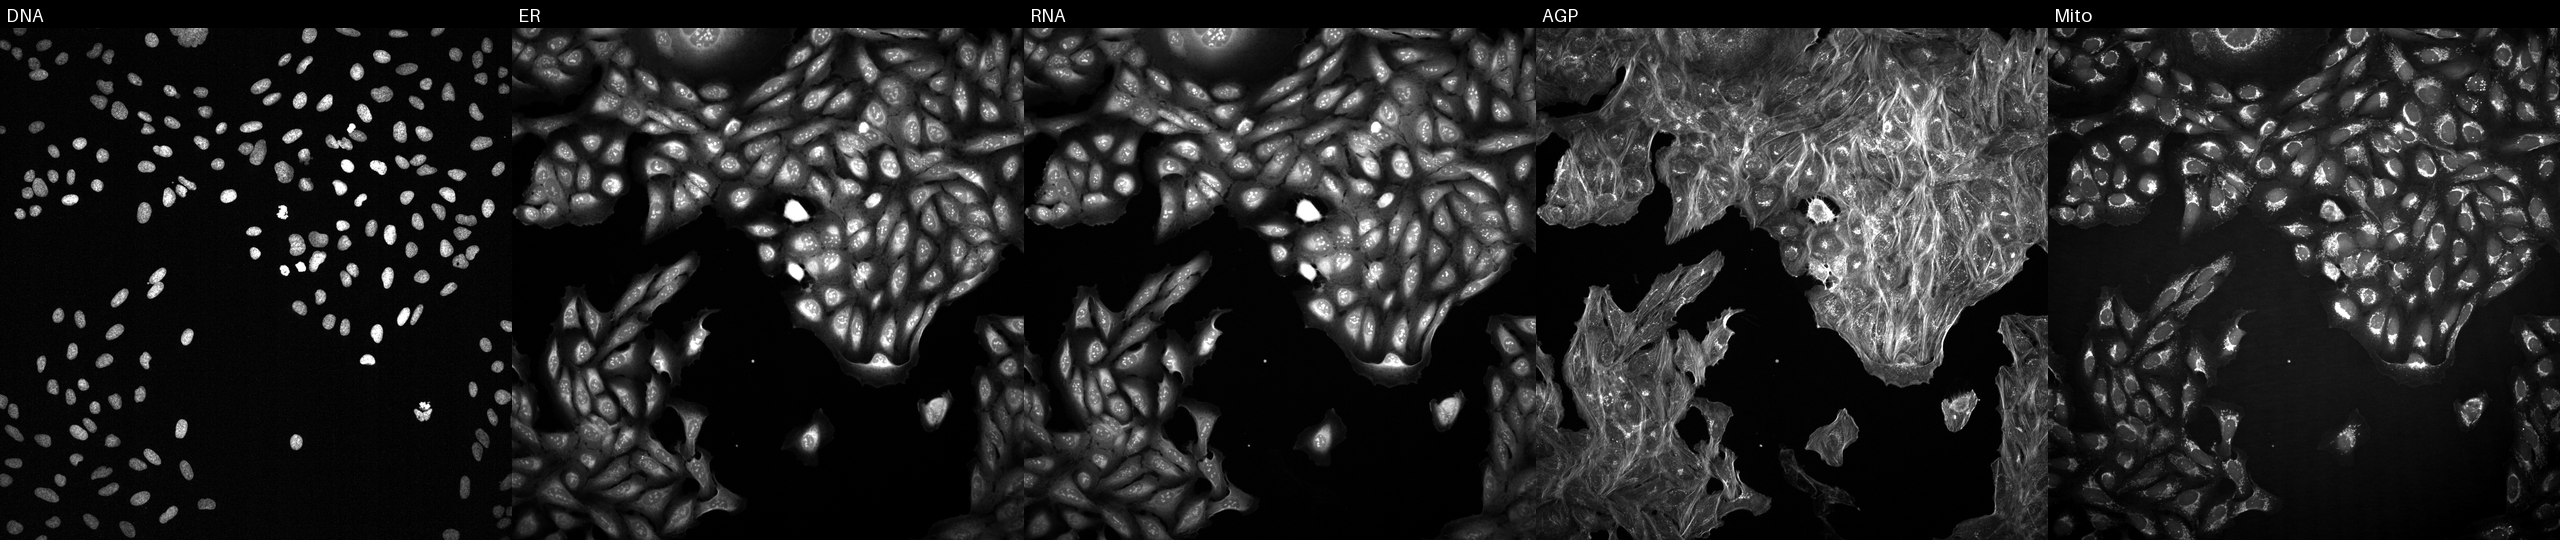
U2OS cells, Cell Painting assay, treated with a small-molecule compound (InChIKey ALBKMJDFBZVHAK-UHFFFAOYSA-N) [SMILES: CCOC(=O)c1ncc2[nH]c3ccc(OCc4ccccc4)cc3c2c1COC] (JUMP id JCP2022_002118). Channels (left→right): DNA (nuclei); ER (endoplasmic reticulum); RNA (nucleoli and cytoplasmic RNA); AGP (actin cytoskeleton, Golgi, and plasma membrane); Mito (mitochondria). Each panel is percentile-stretched 16-bit fluorescence.